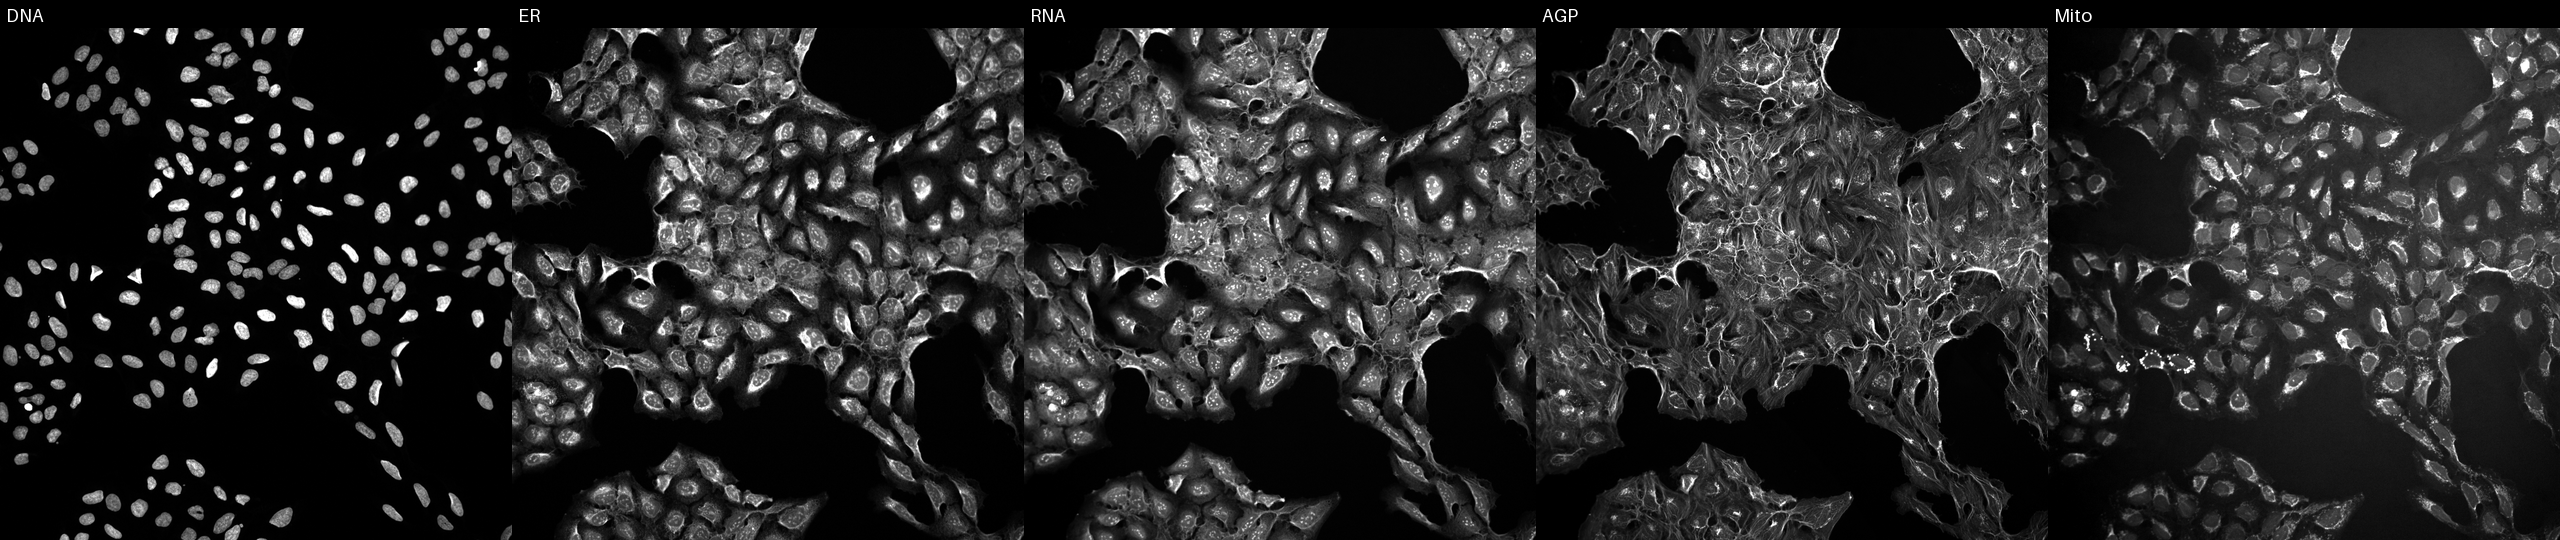
From left to right: DNA, ER, RNA, AGP, and Mito. U2OS osteosarcoma cells untreated (empty-well control). Cell Painting assay, JUMP-CP dataset.